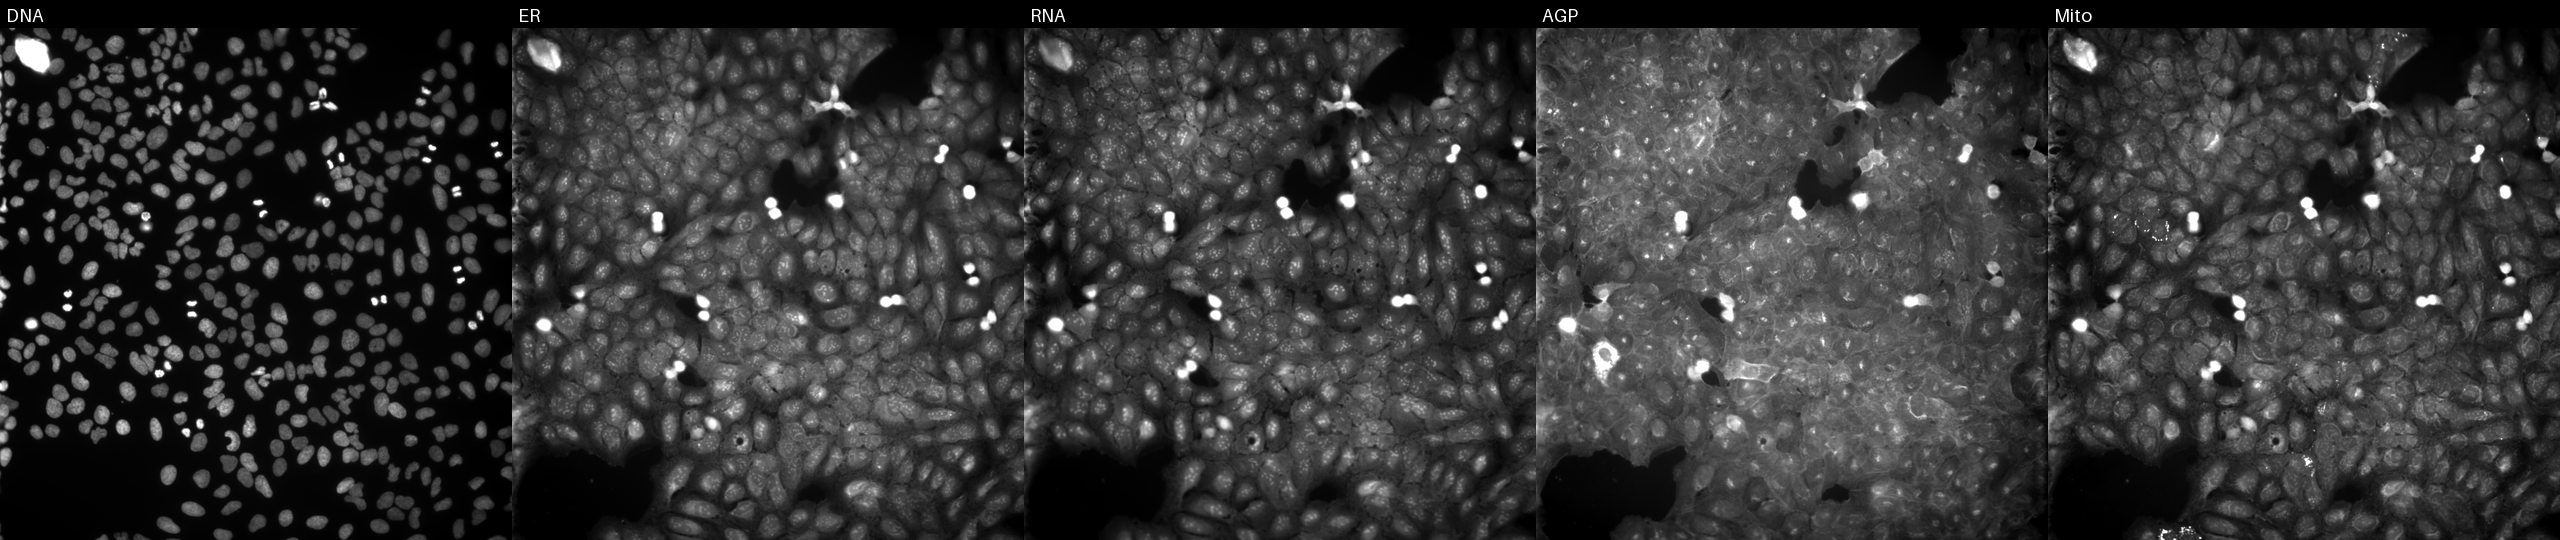
JUMP Cell Painting — COMPOUND plate. U2OS cells perturbed with a small-molecule compound (JUMP id JCP2022_094482). From left to right: Hoechst 33342, concanavalin A, SYTO 14, phalloidin and WGA, MitoTracker. Source 9, plate GR00003381, well W11.